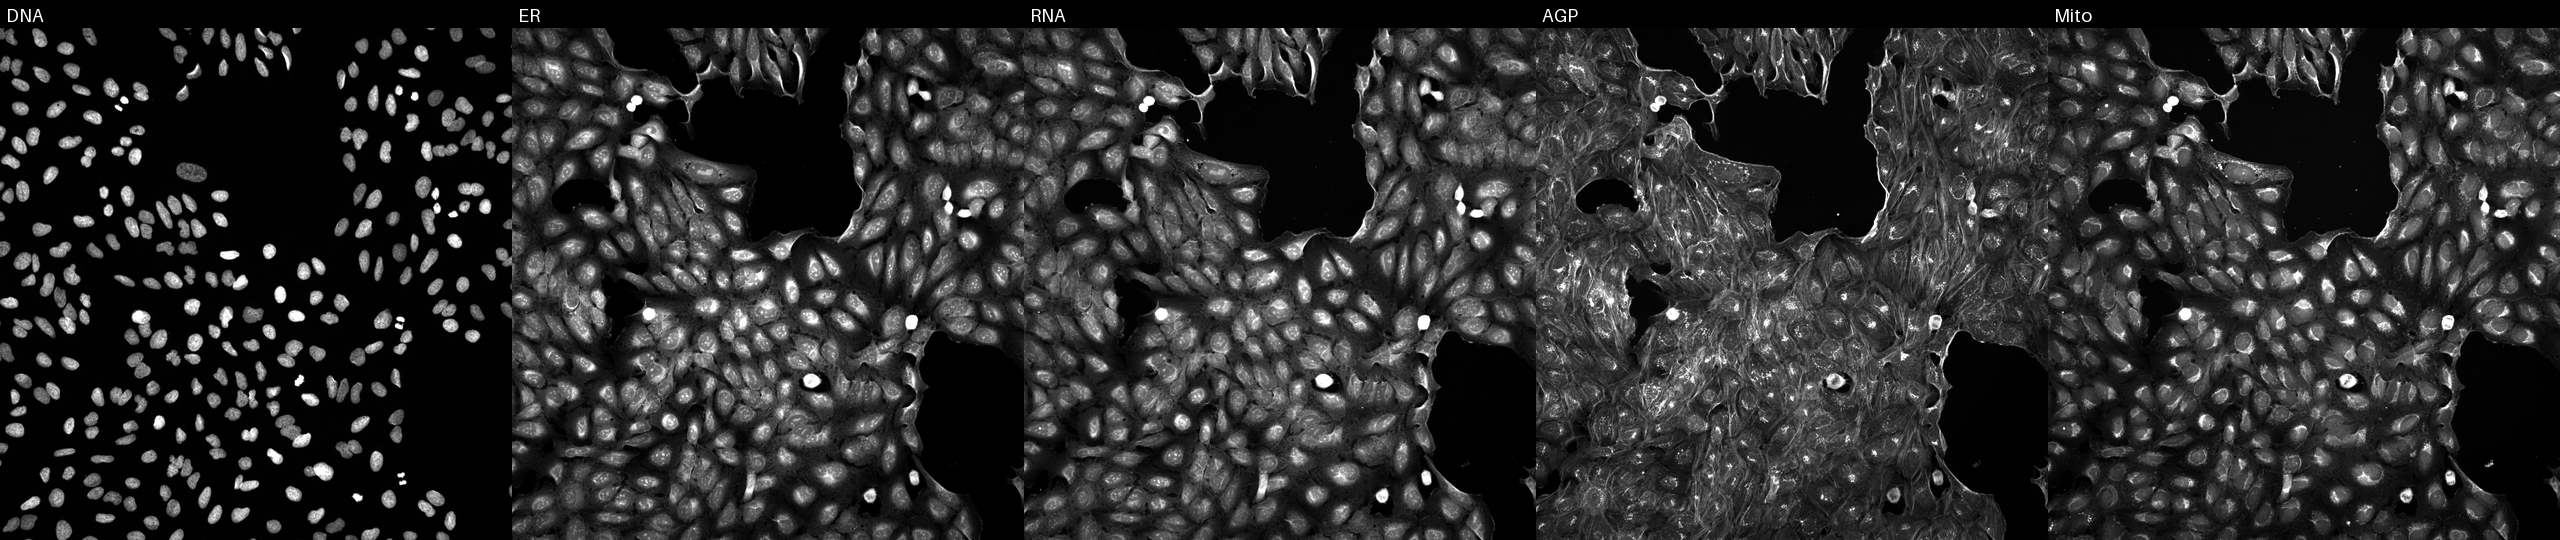
From left to right: Hoechst 33342, concanavalin A, SYTO 14, phalloidin and WGA, MitoTracker. U2OS osteosarcoma cells perturbed with a small-molecule compound (InChIKey AEIZXSWVMQCJER-UHFFFAOYSA-N). Cell Painting assay, JUMP-CP dataset.